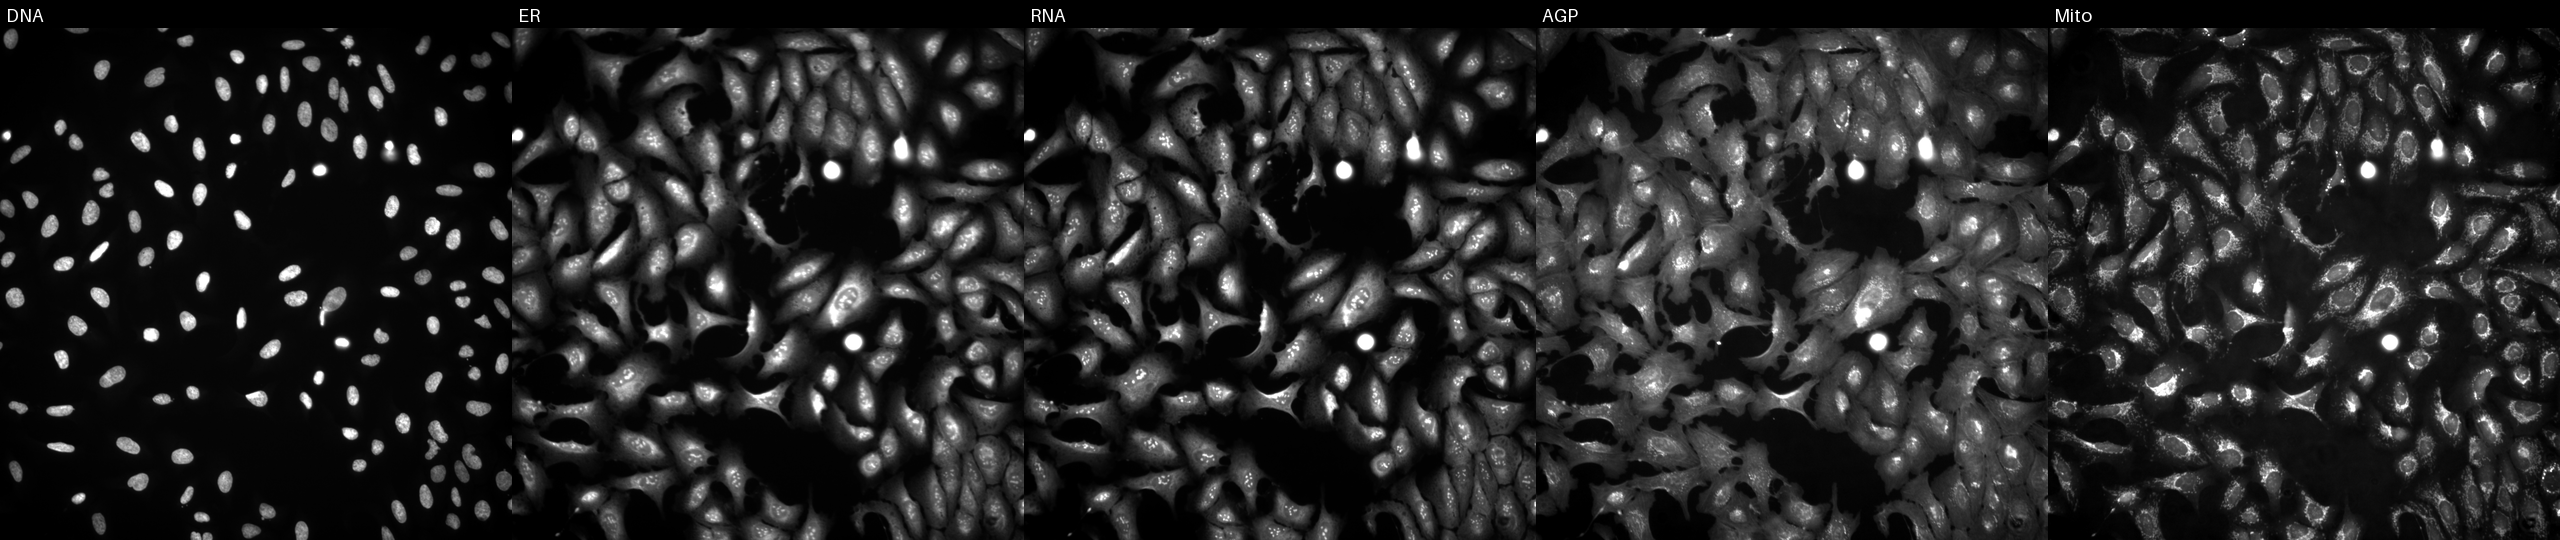
Five-channel Cell Painting image of U2OS cells with HSPA14 overexpressed (ORF) (JUMP id JCP2022_911152). Channels (left→right): Hoechst 33342, concanavalin A, SYTO 14, phalloidin and WGA, MitoTracker. Source 4, plate BR00124787, well F09.